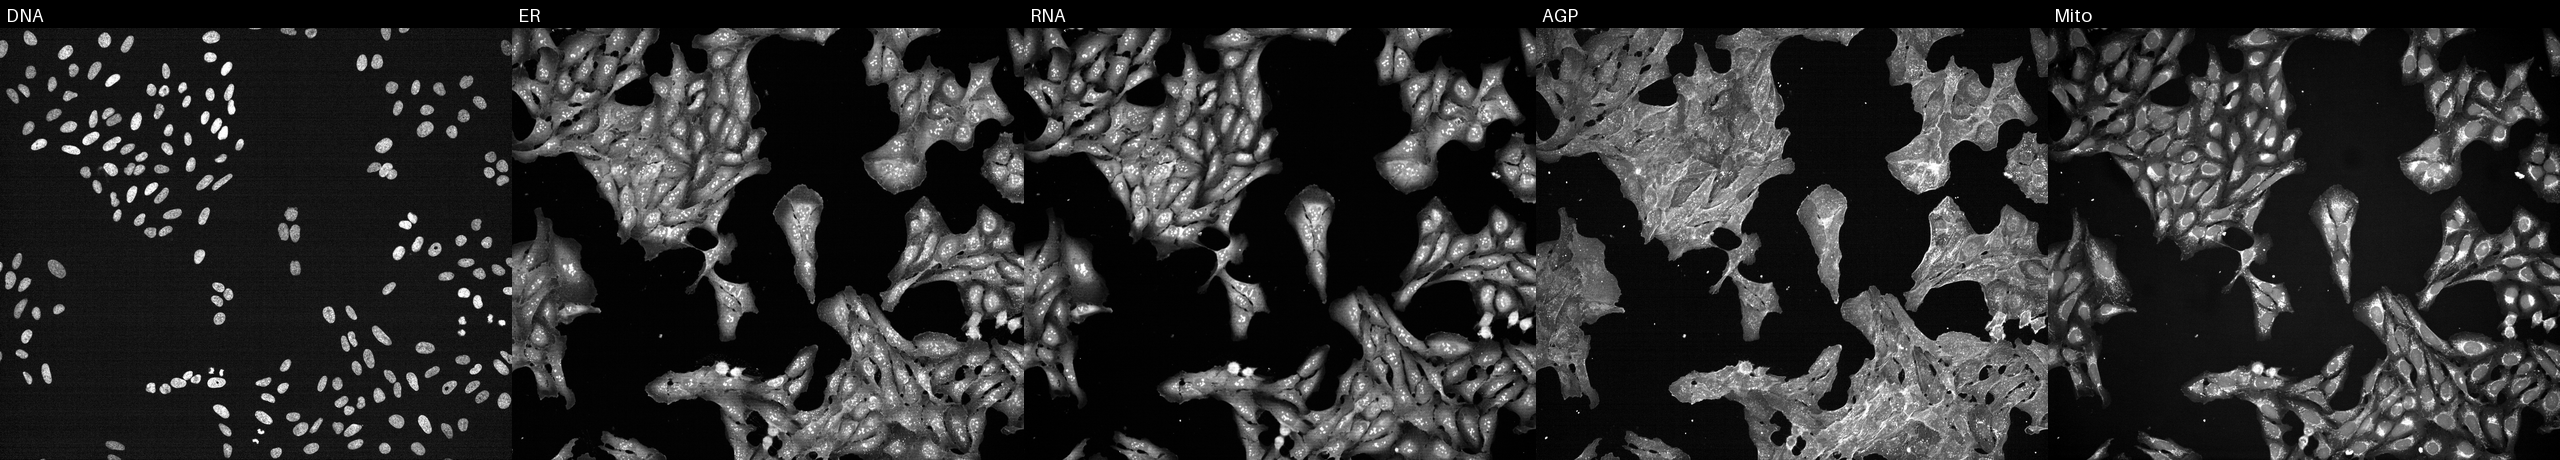
Five-channel Cell Painting image of U2OS cells exposed to a small-molecule compound (InChIKey XQYASZNUFDVMFH-UHFFFAOYSA-N) (JUMP id JCP2022_105456). The five panels, left to right, show DNA (nuclei); ER (endoplasmic reticulum); RNA (nucleoli and cytoplasmic RNA); AGP (actin cytoskeleton, Golgi, and plasma membrane); Mito (mitochondria). Source 7, plate CP2-SC1-25, well C01.